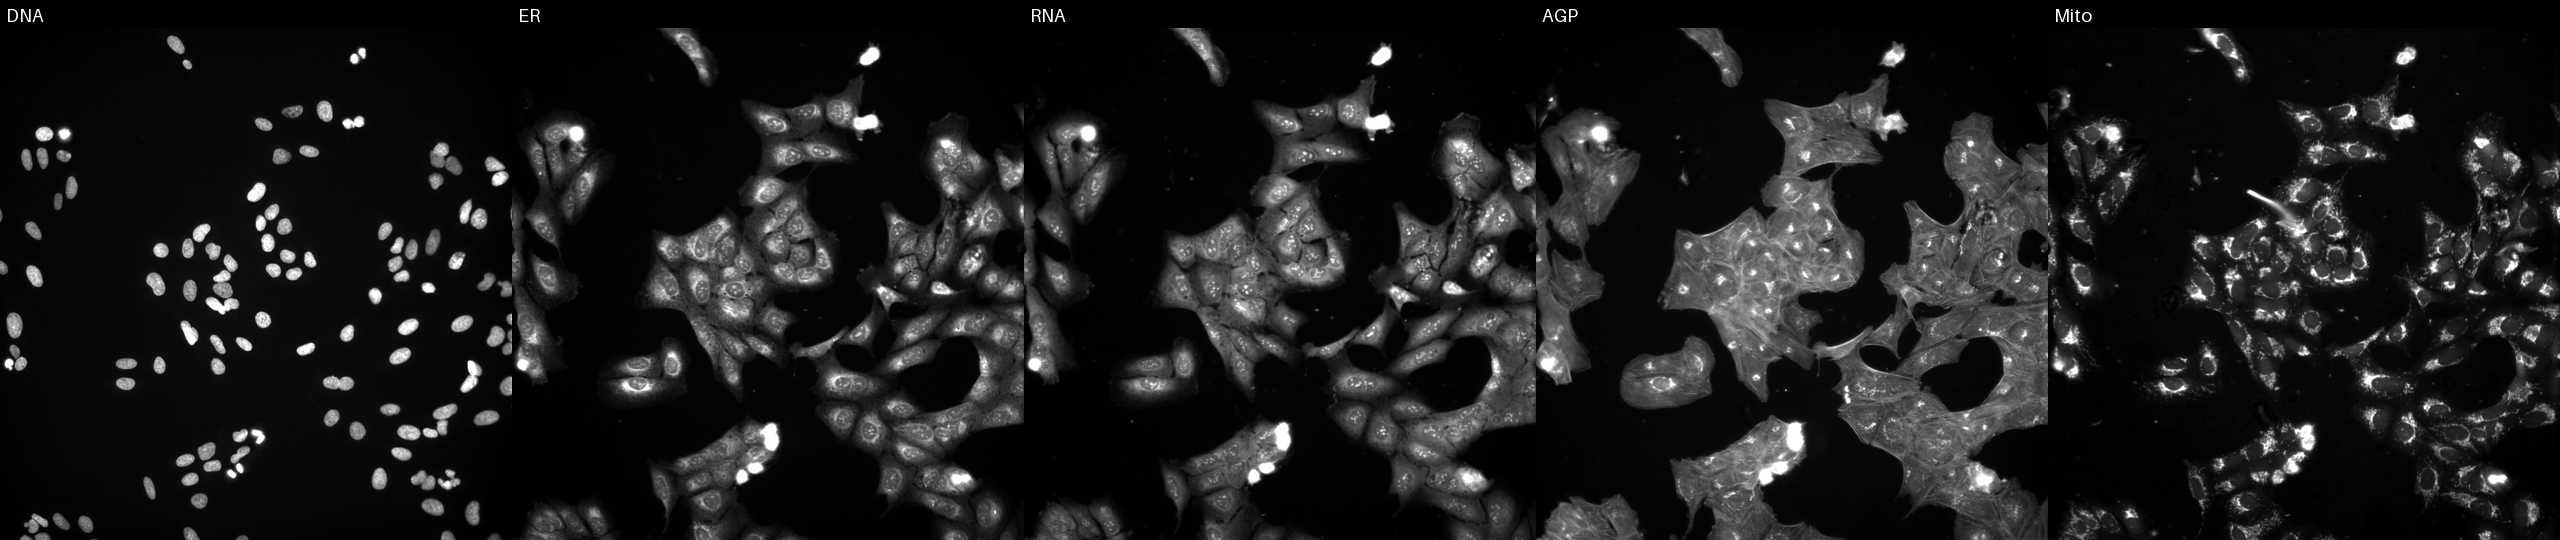
U2OS cells, Cell Painting assay, treated with a small-molecule compound (InChIKey BFACNILAUBCXCC-UHFFFAOYSA-N) [SMILES: CC1=NC(=O)NC(c2ccc(Cl)cc2)C1C(=O)OC1CCCC1]. Panels show, left to right, Hoechst 33342, concanavalin A, SYTO 14, phalloidin and WGA, MitoTracker. Each panel is percentile-stretched 16-bit fluorescence.